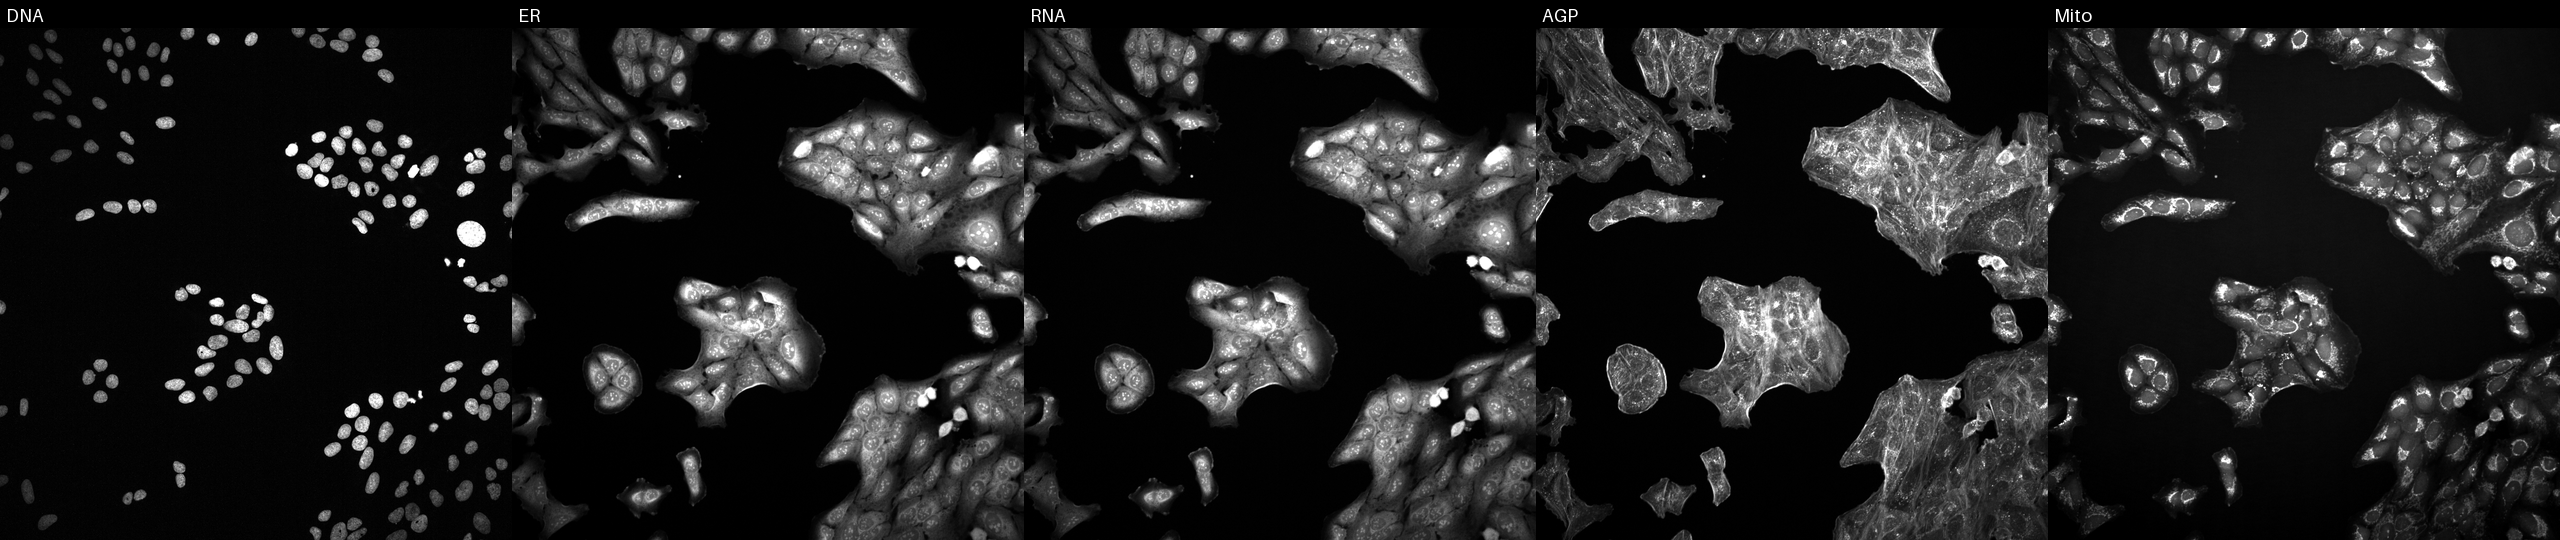
The five panels, left to right, show DNA (nuclei); ER (endoplasmic reticulum); RNA (nucleoli and cytoplasmic RNA); AGP (actin cytoskeleton, Golgi, and plasma membrane); Mito (mitochondria). U2OS osteosarcoma cells perturbed with a small-molecule compound. Cell Painting assay, JUMP-CP dataset.